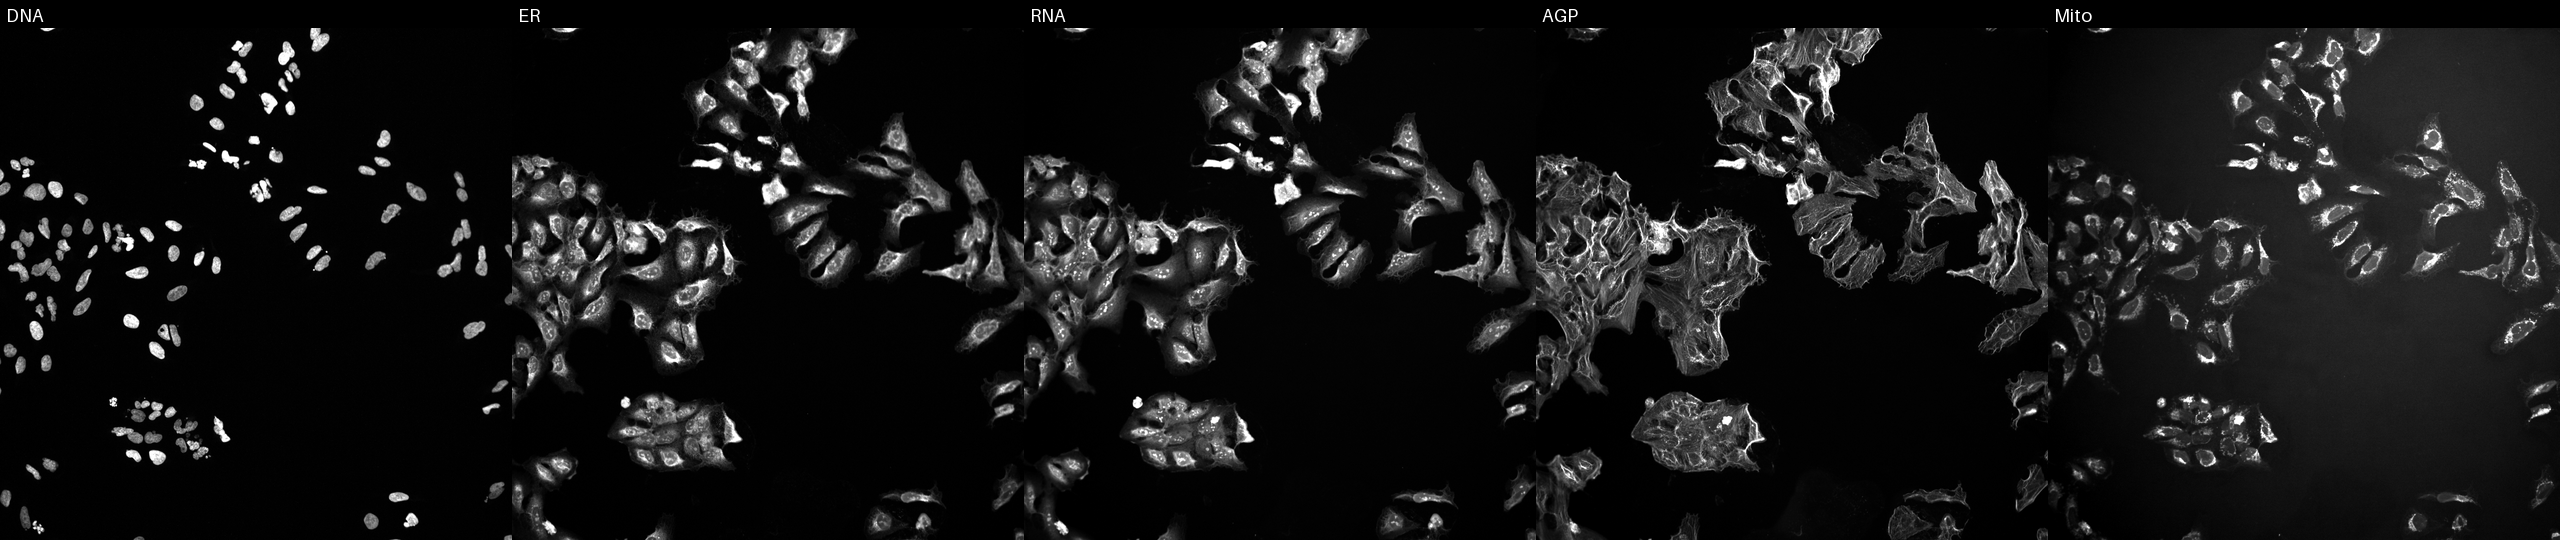
Five-channel Cell Painting image of U2OS cells exposed to a small-molecule compound (InChIKey HSTZMXCBWJGKHG-UHFFFAOYSA-N) (JUMP id JCP2022_032353). Channels (left→right): DNA, ER, RNA, AGP, and Mito.